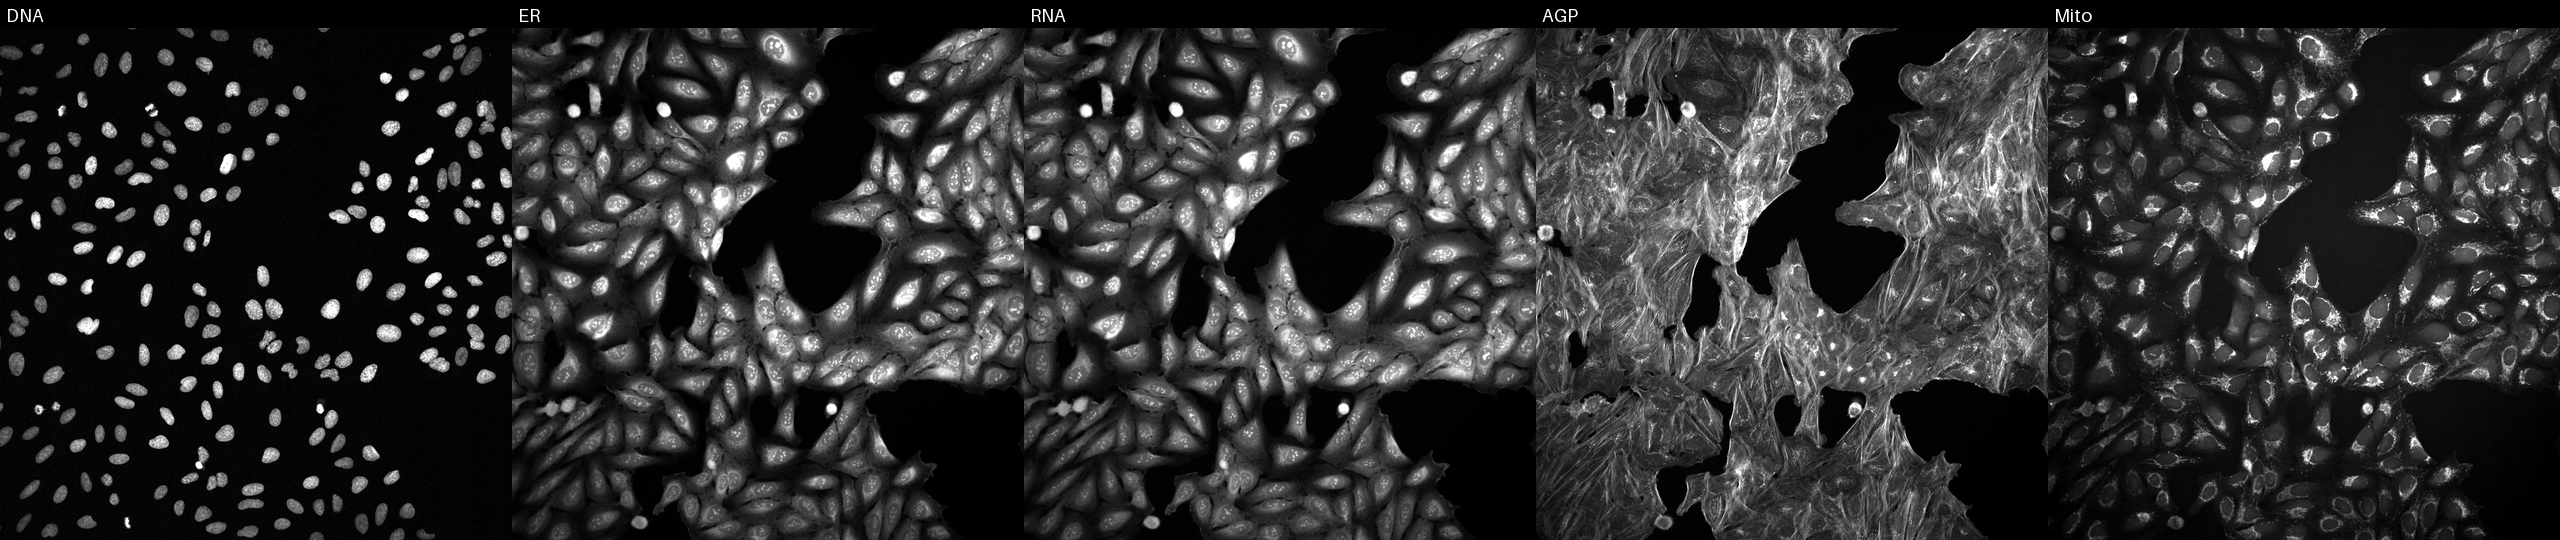
U2OS cells, Cell Painting assay, exposed to a small-molecule compound [SMILES: CC(C)(C)c1cc(-c2ccccc2)cc(-c2ccccn2)n1] (JUMP id JCP2022_097135). From left to right: DNA (nuclei); ER (endoplasmic reticulum); RNA (nucleoli and cytoplasmic RNA); AGP (actin cytoskeleton, Golgi, and plasma membrane); Mito (mitochondria). Each panel is percentile-stretched 16-bit fluorescence.